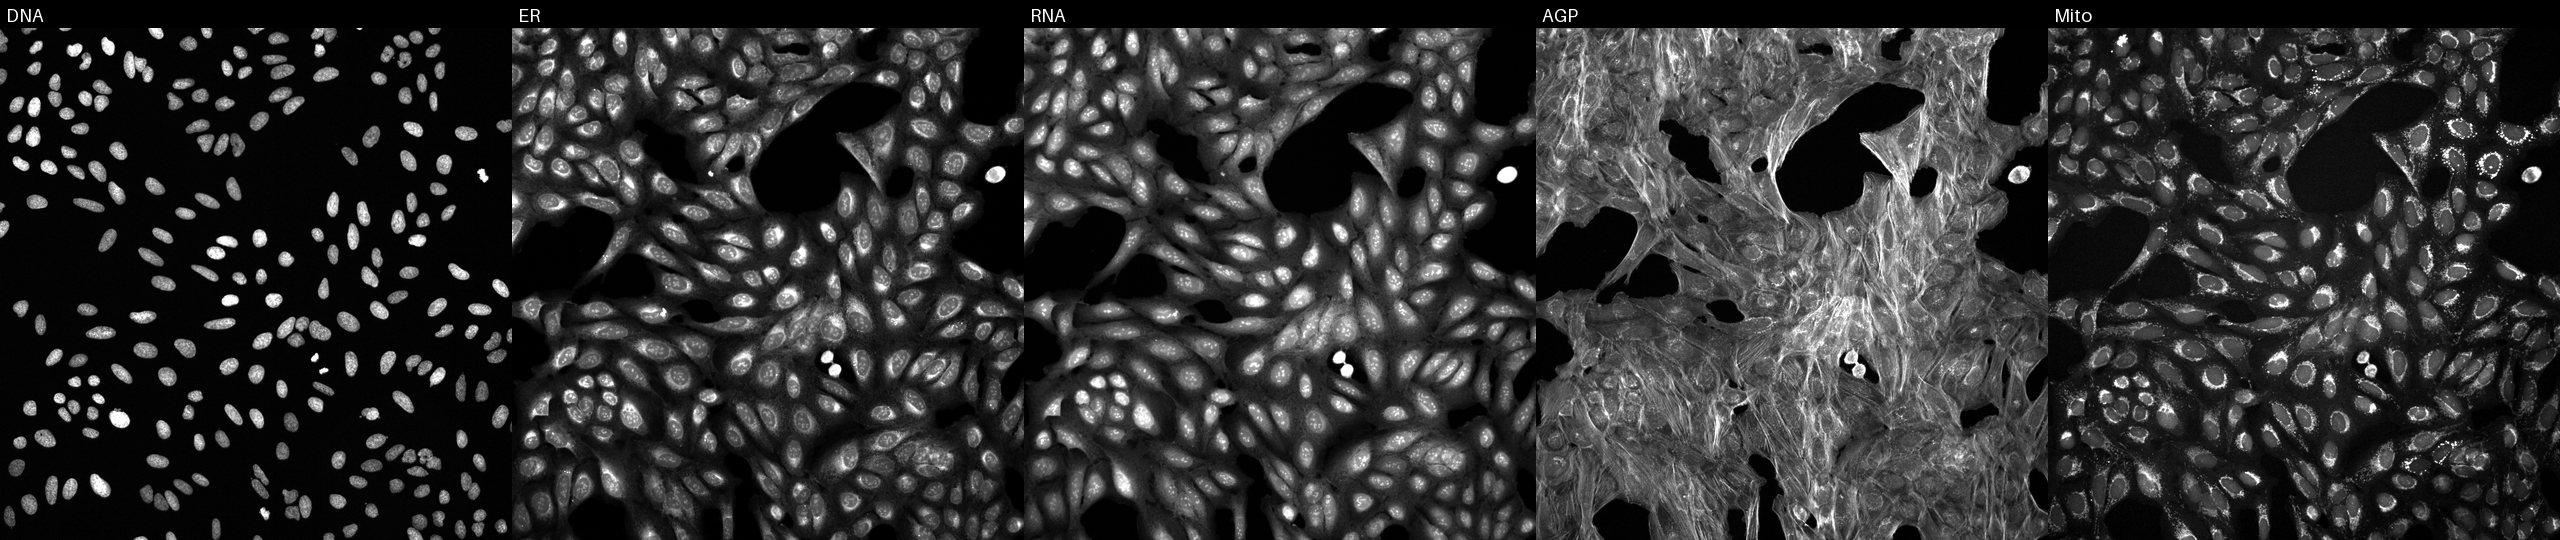
U2OS cells, Cell Painting assay, exposed to a small-molecule compound (InChIKey FOMNYQMWNFGWJL-UHFFFAOYSA-N). Panels show, left to right, Hoechst 33342, concanavalin A, SYTO 14, phalloidin and WGA, MitoTracker. Each panel is percentile-stretched 16-bit fluorescence. Source 6, plate 110000293082, well D06.